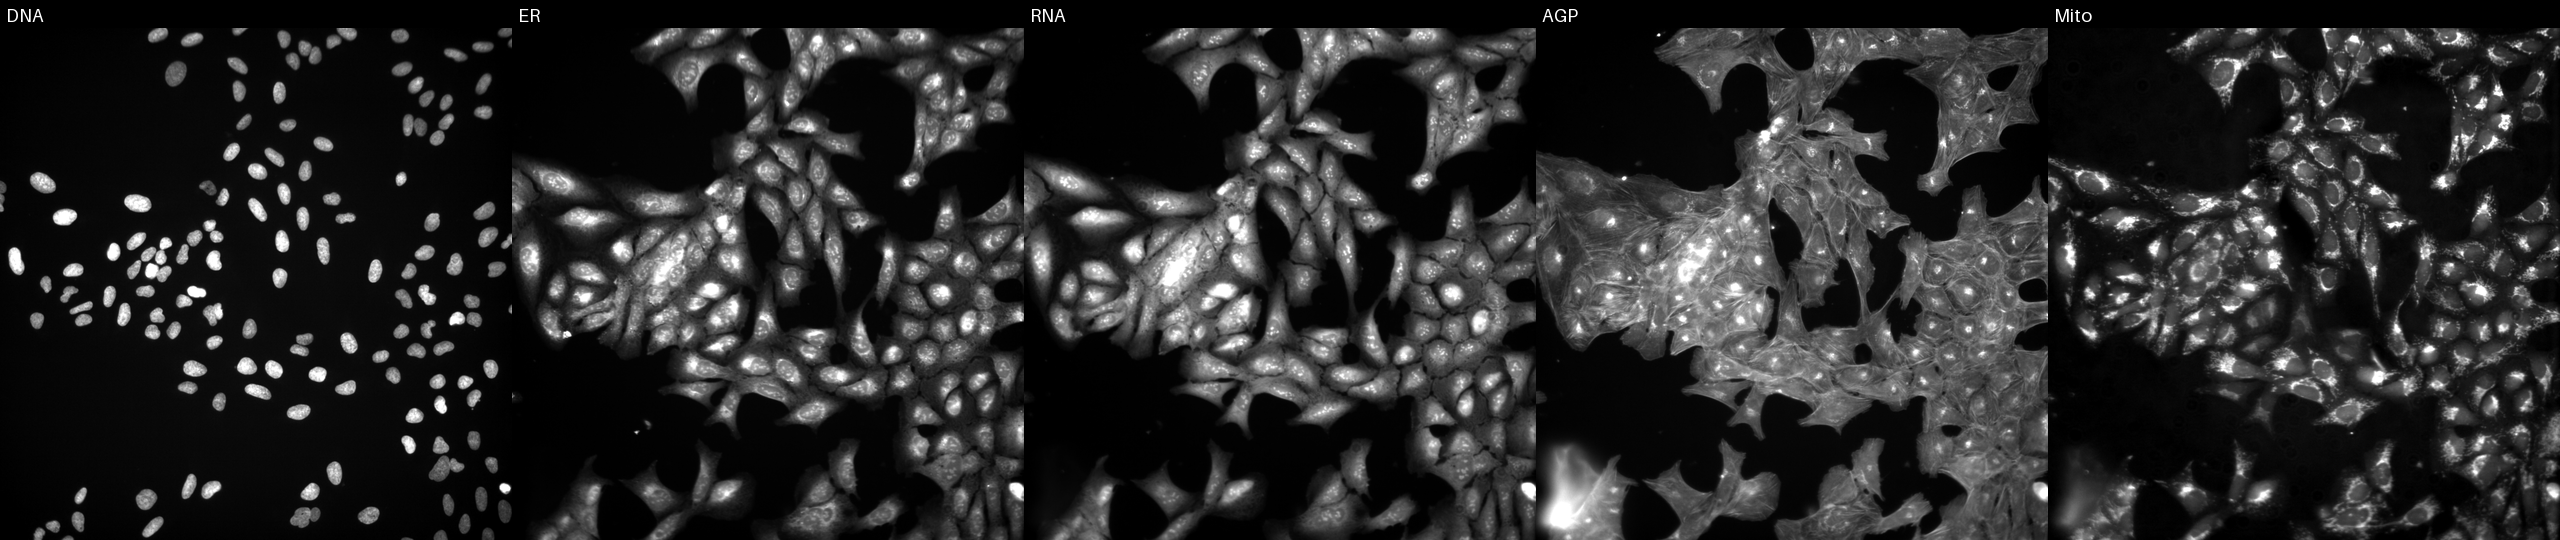
Five-channel Cell Painting image of U2OS cells treated with a small-molecule compound. The five panels, left to right, show DNA, ER, RNA, AGP, and Mito.